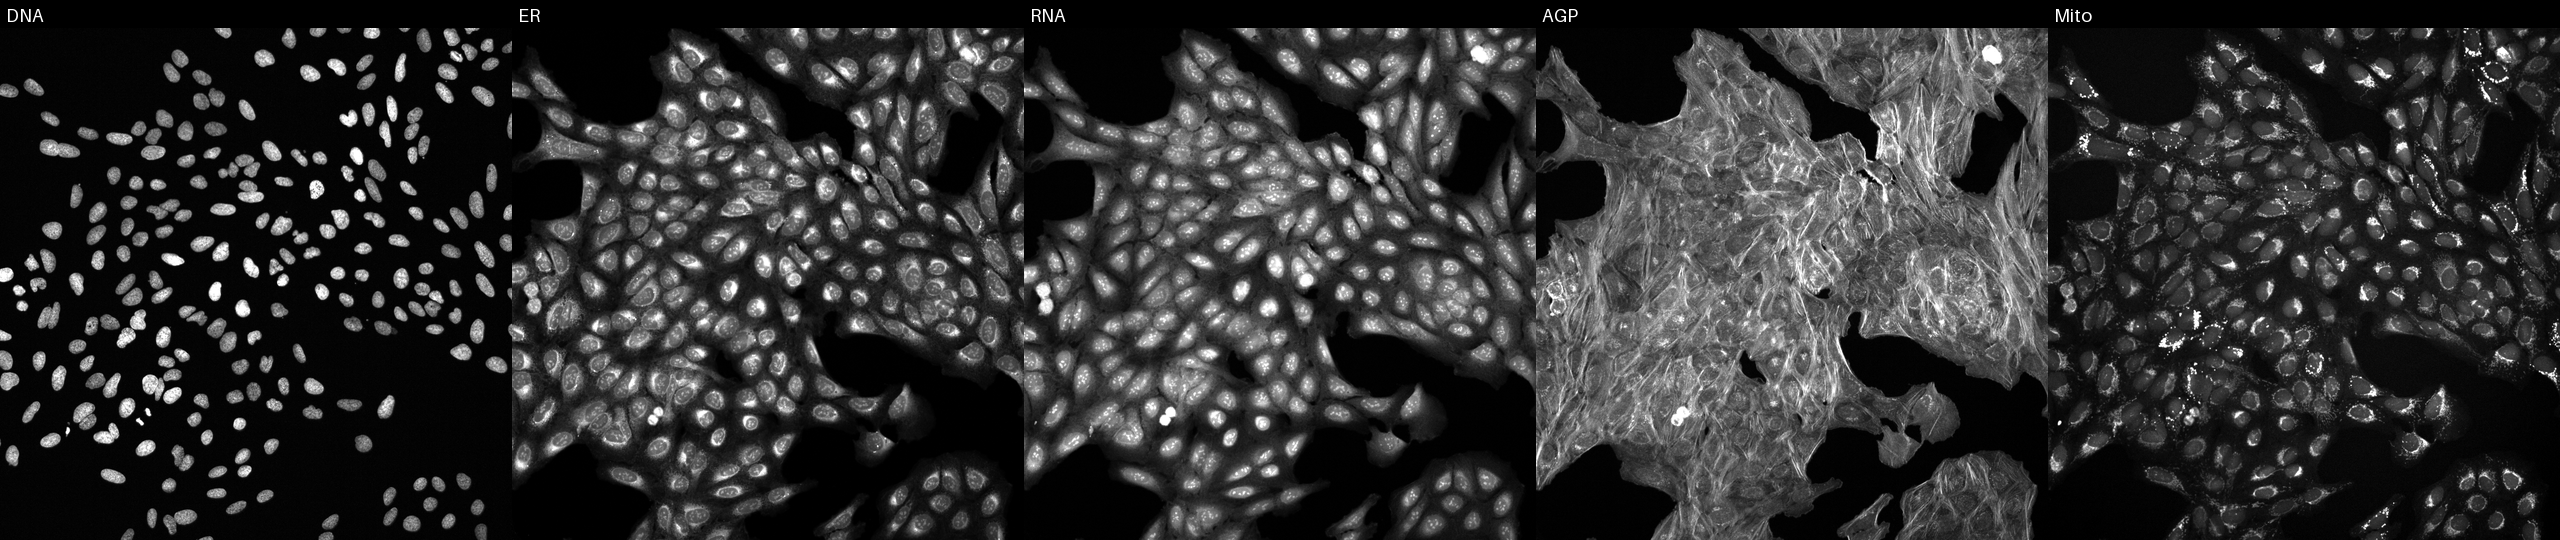
JUMP Cell Painting — TARGET2 plate. U2OS cells perturbed with a small-molecule compound (InChIKey WLBUICQBNZXIDJ-UHFFFAOYSA-N) [SMILES: NNC(=O)CSc1nc2scc(-c3ccccc3)c2c(=O)n1-c1ccccc1] (JUMP id JCP2022_099471). From left to right: Hoechst 33342, concanavalin A, SYTO 14, phalloidin and WGA, MitoTracker. Source 6, plate 110000293081, well A17.